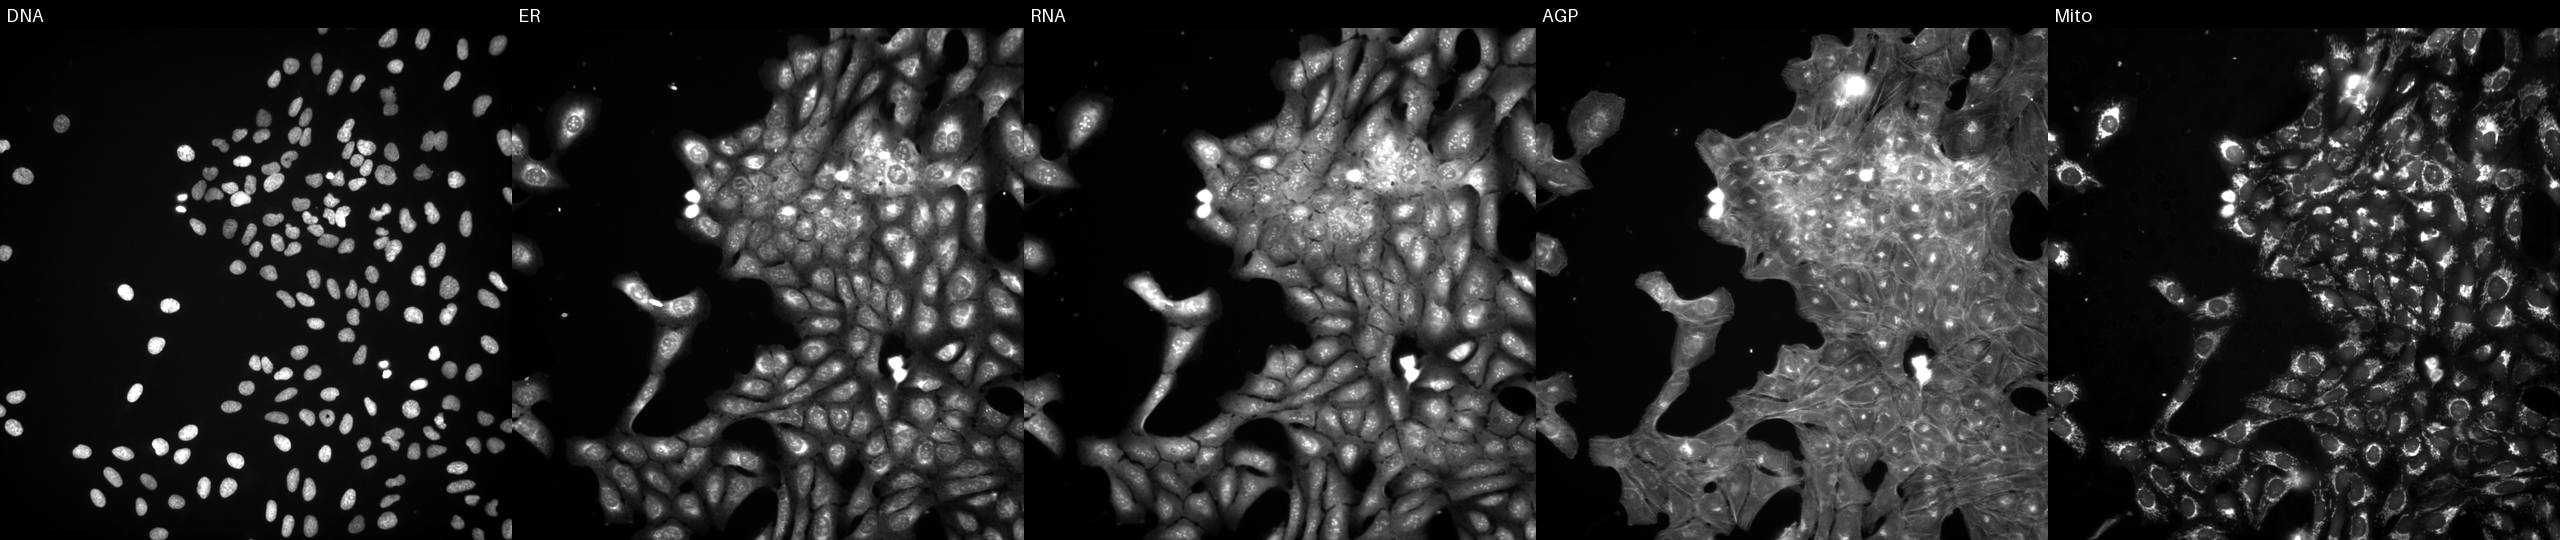
JUMP Cell Painting — TARGET2 plate. U2OS cells treated with a small-molecule compound (InChIKey KSCFJBIXMNOVSH-UHFFFAOYSA-N) [SMILES: Cn1c(=O)c2c(ncn2CC(O)CO)n(C)c1=O]. The five panels, left to right, show DNA (nuclei); ER (endoplasmic reticulum); RNA (nucleoli and cytoplasmic RNA); AGP (actin cytoskeleton, Golgi, and plasma membrane); Mito (mitochondria). Source 3, plate JCPQC053, well N13.